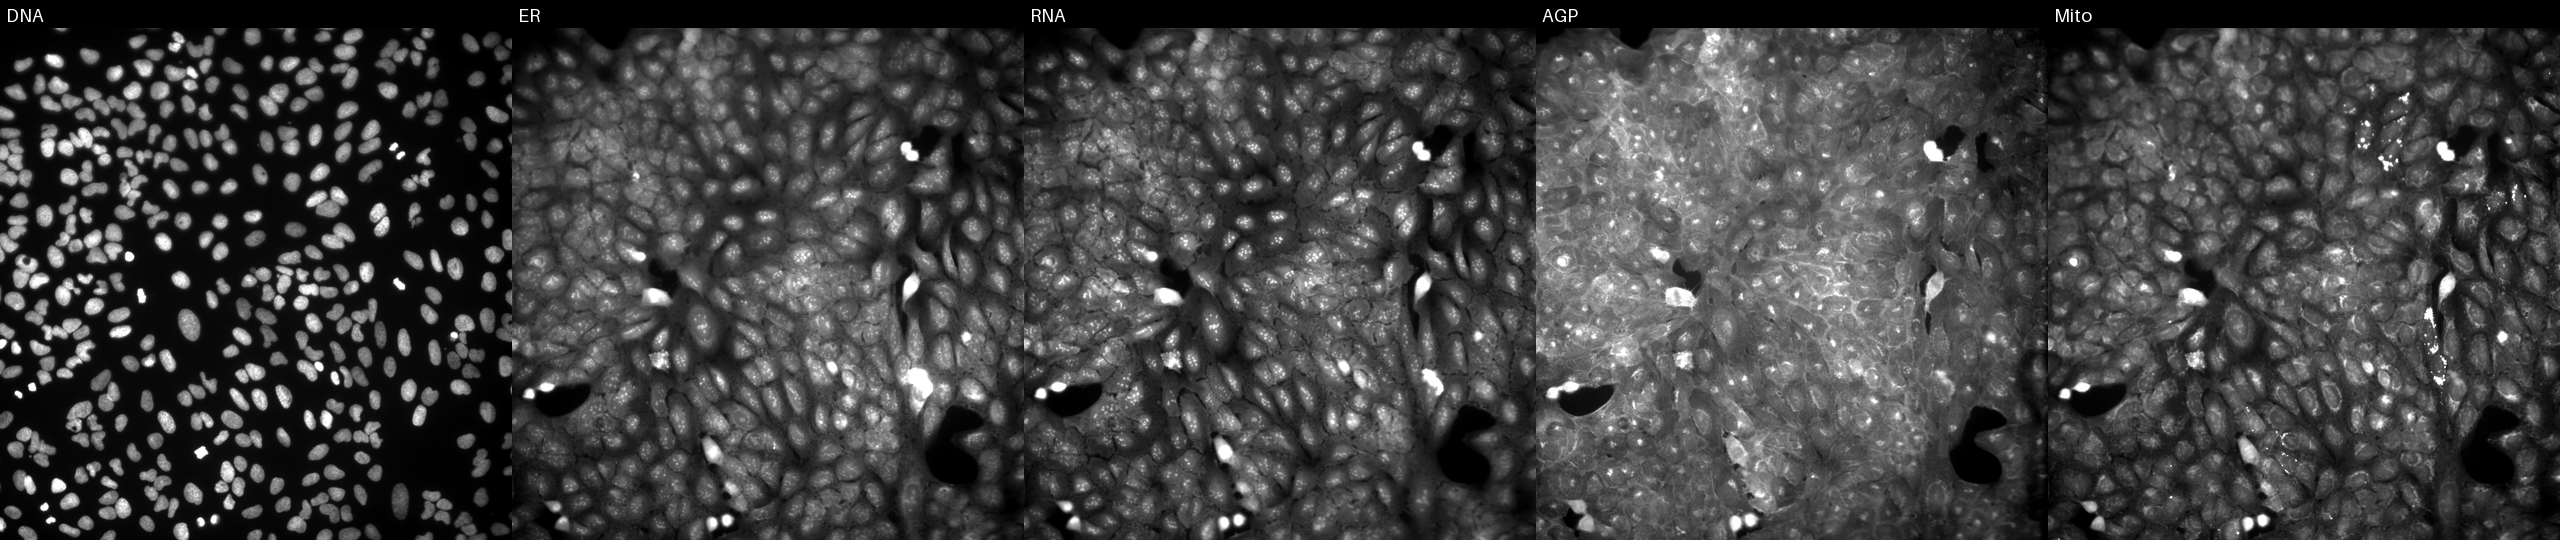
This image strip shows the five Cell Painting channels for a single field of U2OS cells treated with a small-molecule compound (InChIKey FNGFQOLPPXPHLI-UHFFFAOYSA-N). From left to right: DNA, ER, RNA, AGP, and Mito. Source 9, plate GR00003381, well Z38.